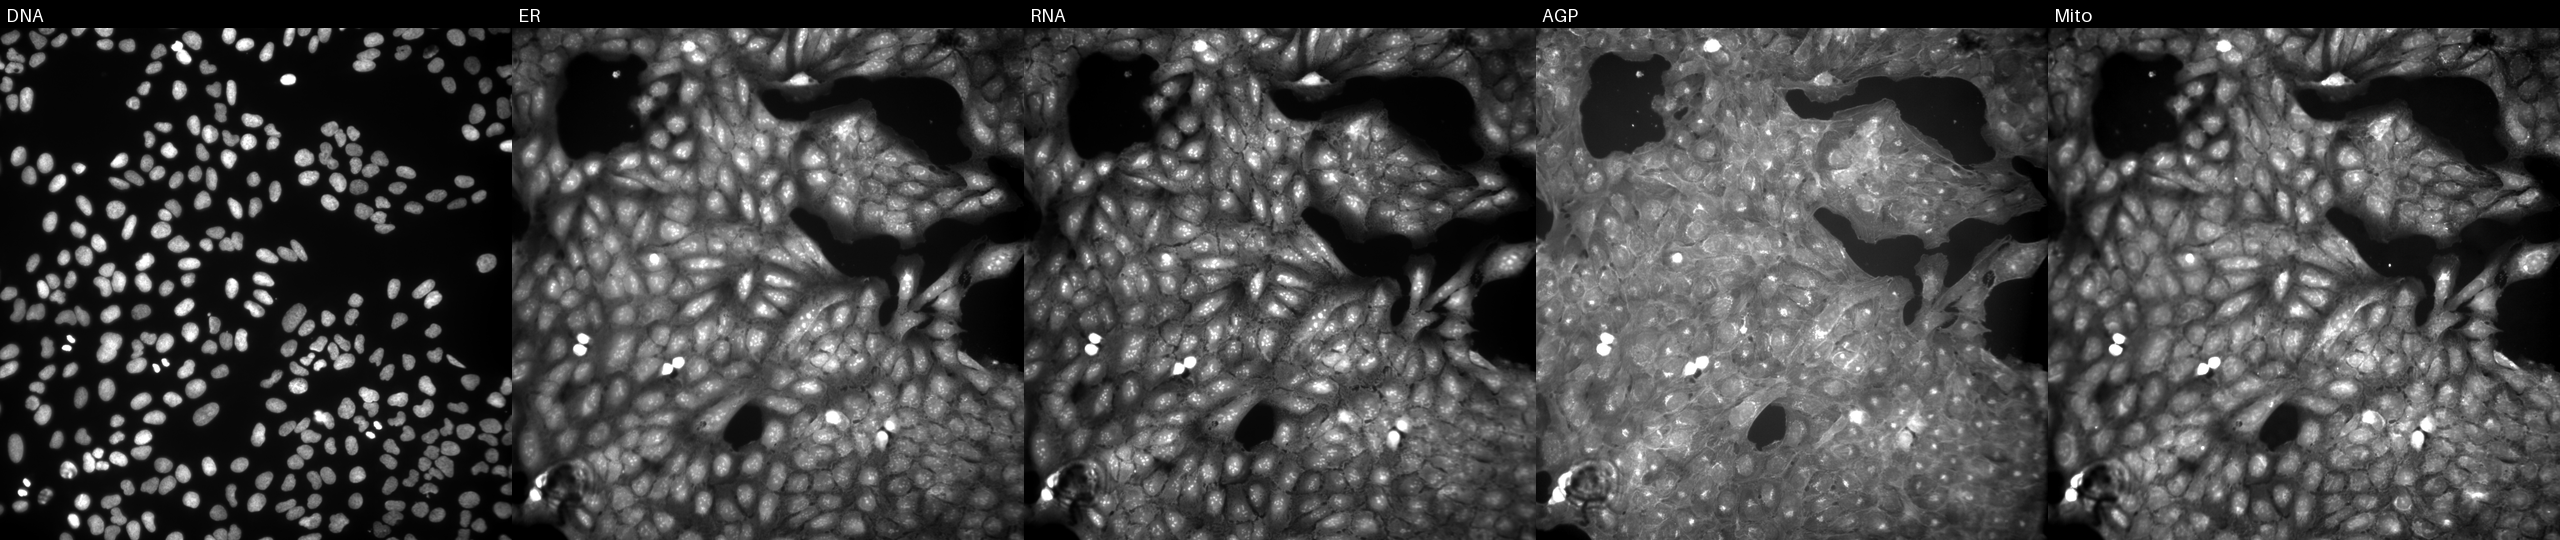
JUMP Cell Painting — COMPOUND plate. U2OS cells exposed to a small-molecule compound (InChIKey UANNCZVAVVEVCB-UHFFFAOYSA-N) (JUMP id JCP2022_087966). The five panels, left to right, show DNA, ER, RNA, AGP, and Mito.